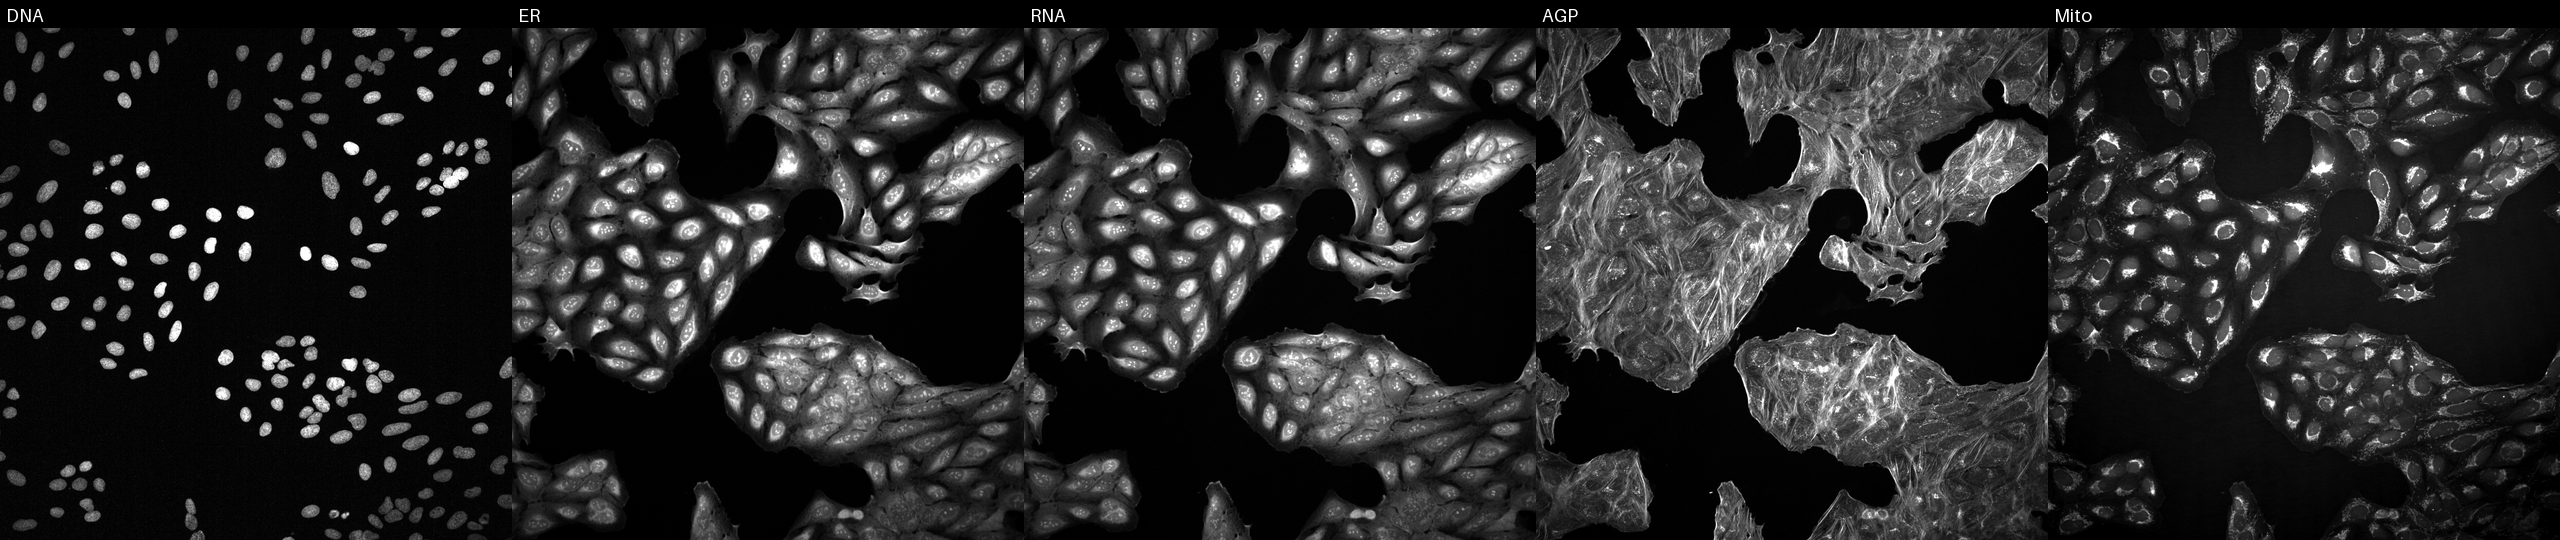
JUMP Cell Painting — TARGET2 plate. U2OS cells treated with a small-molecule compound (InChIKey KRKNYBCHXYNGOX-UHFFFAOYSA-N) (JUMP id JCP2022_046524). The five panels, left to right, show DNA (nuclei); ER (endoplasmic reticulum); RNA (nucleoli and cytoplasmic RNA); AGP (actin cytoskeleton, Golgi, and plasma membrane); Mito (mitochondria).